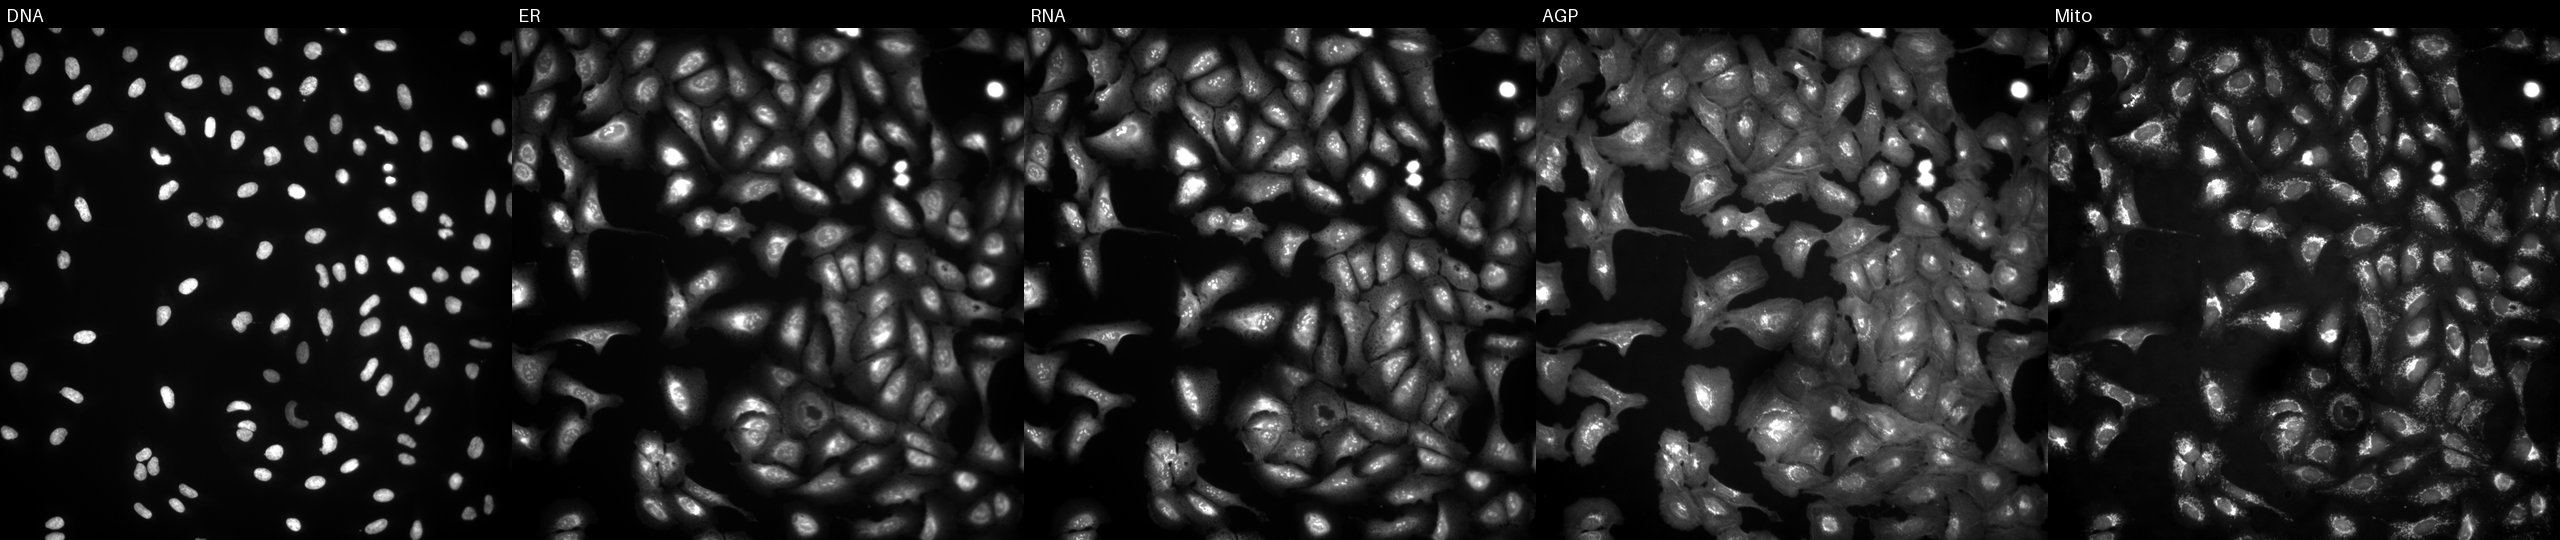
U2OS cells, Cell Painting assay, transduced with an ORF construct for FANCD2 (JUMP id JCP2022_910081). From left to right: DNA (nuclei); ER (endoplasmic reticulum); RNA (nucleoli and cytoplasmic RNA); AGP (actin cytoskeleton, Golgi, and plasma membrane); Mito (mitochondria). Each panel is percentile-stretched 16-bit fluorescence.